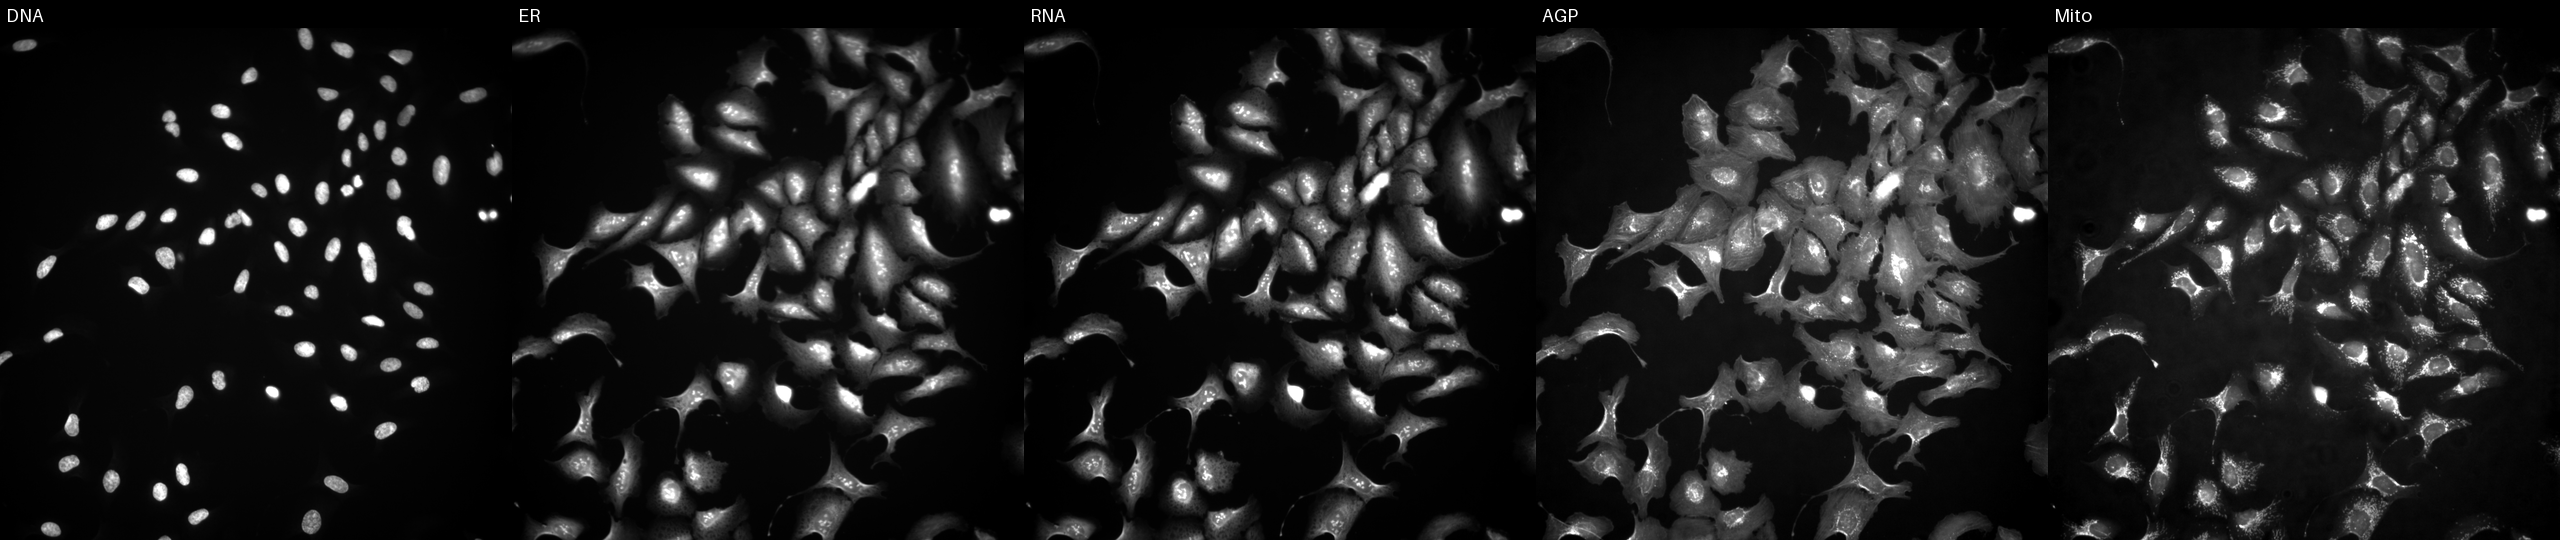
JUMP Cell Painting — ORF plate. U2OS cells transduced with an ORF construct for MED6. From left to right: DNA (nuclei); ER (endoplasmic reticulum); RNA (nucleoli and cytoplasmic RNA); AGP (actin cytoskeleton, Golgi, and plasma membrane); Mito (mitochondria).